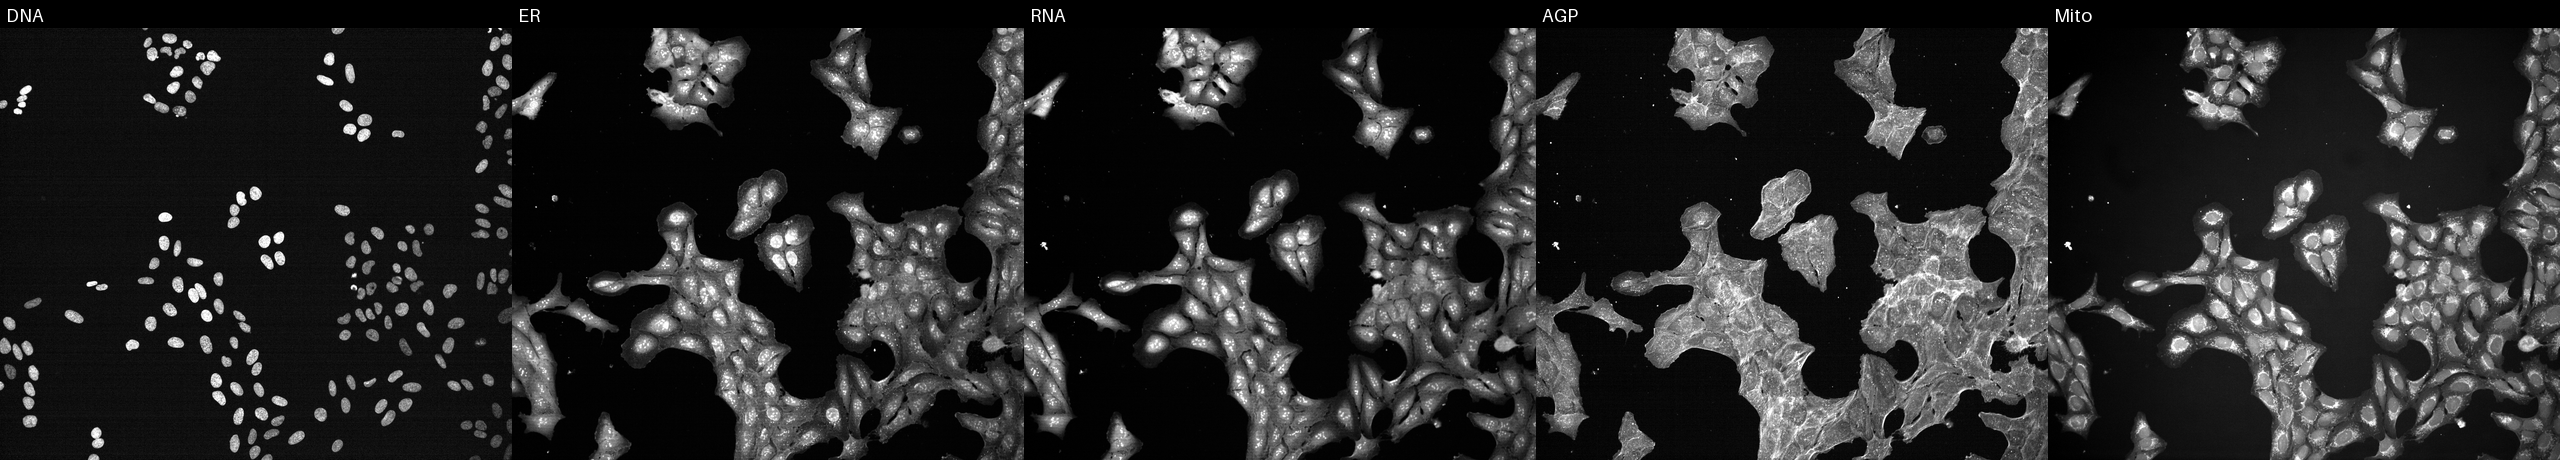
High-content fluorescence microscopy (Cell Painting). Cell line: U2OS. Perturbation: perturbed with a small-molecule compound (InChIKey IYAYHZZWYNXHEQ-UHFFFAOYSA-N). Channels (left→right): Hoechst 33342, concanavalin A, SYTO 14, phalloidin and WGA, MitoTracker. Source 7, plate CP2-SC1-25, well K23.